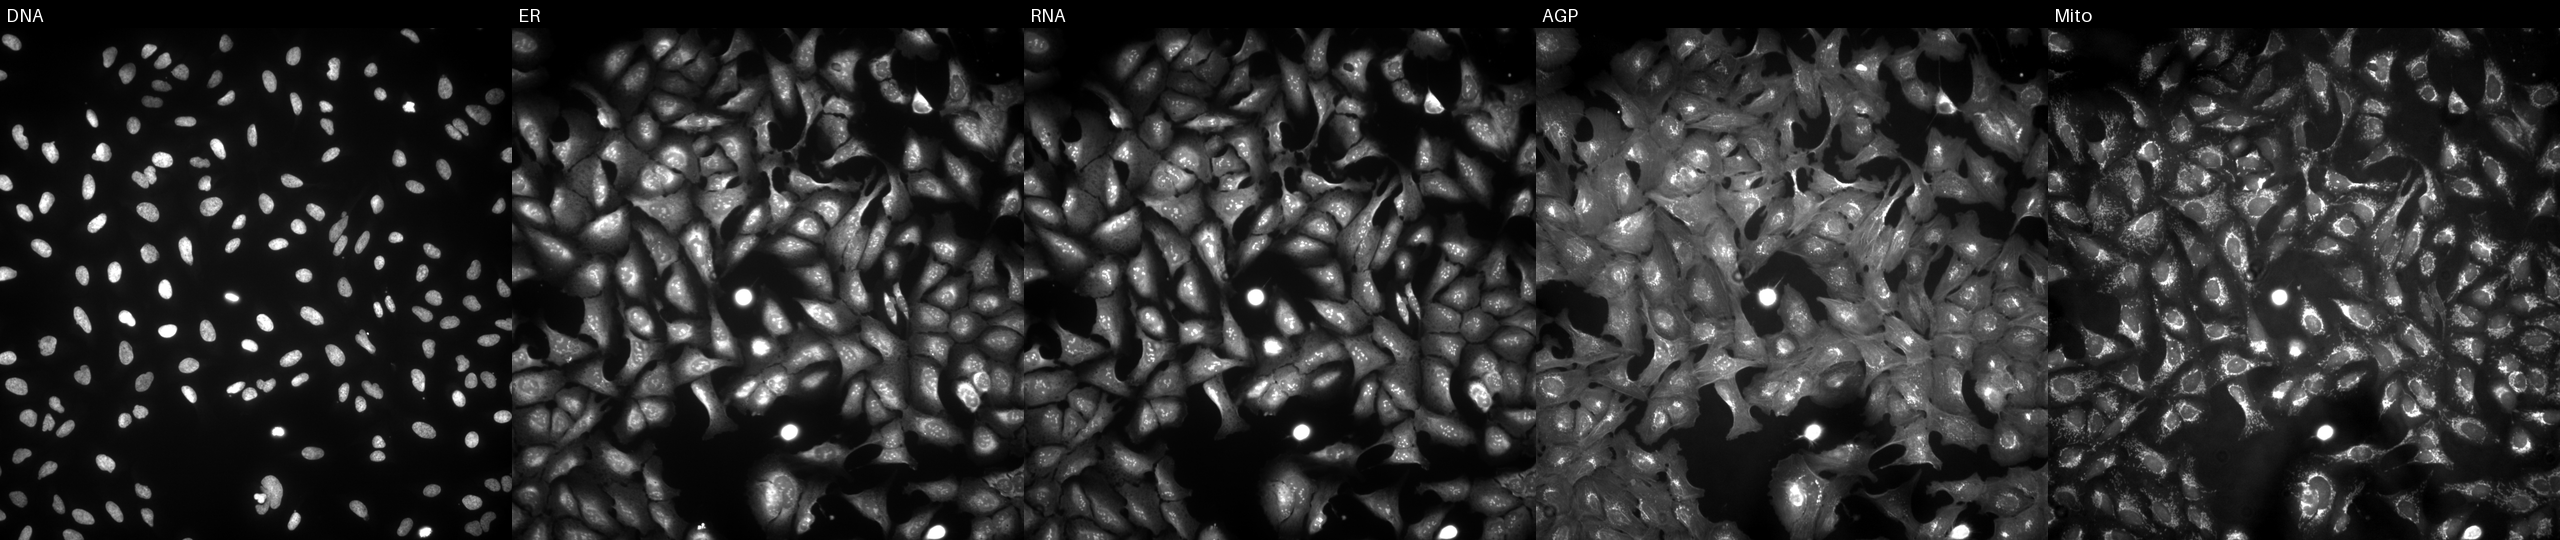
U2OS cells, Cell Painting assay, with MTDH overexpressed (ORF). Panels show, left to right, DNA, ER, RNA, AGP, and Mito. Each panel is percentile-stretched 16-bit fluorescence. Source 4, plate BR00123506, well K04.